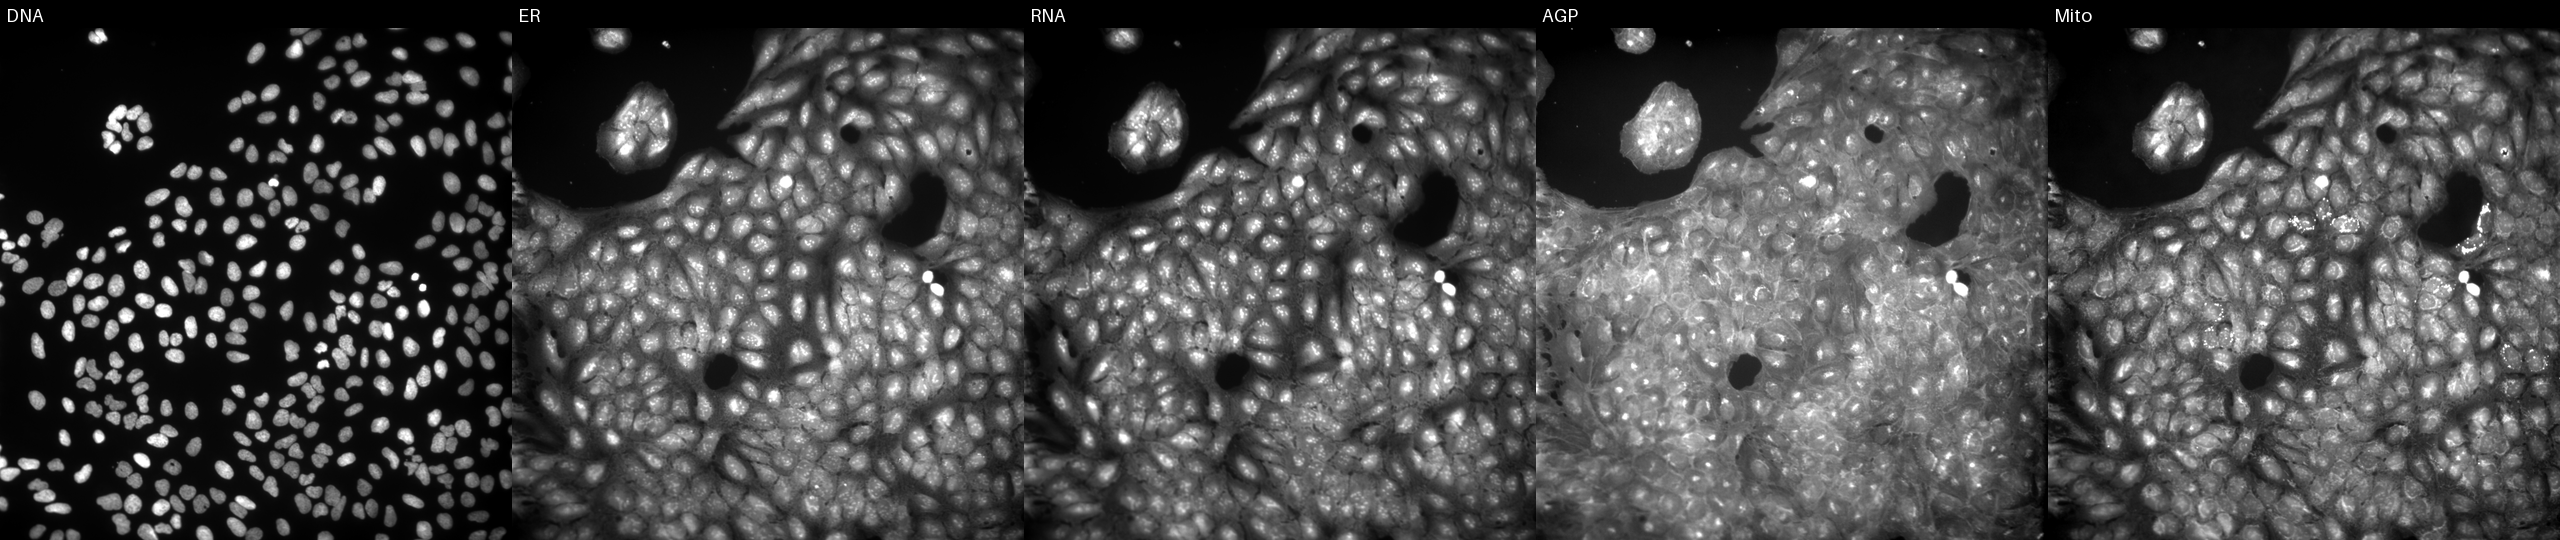
This image strip shows the five Cell Painting channels for a single field of U2OS cells exposed to a small-molecule compound (InChIKey QUIRACCDAZCGGN-UHFFFAOYSA-N). The five panels, left to right, show DNA (nuclei); ER (endoplasmic reticulum); RNA (nucleoli and cytoplasmic RNA); AGP (actin cytoskeleton, Golgi, and plasma membrane); Mito (mitochondria).